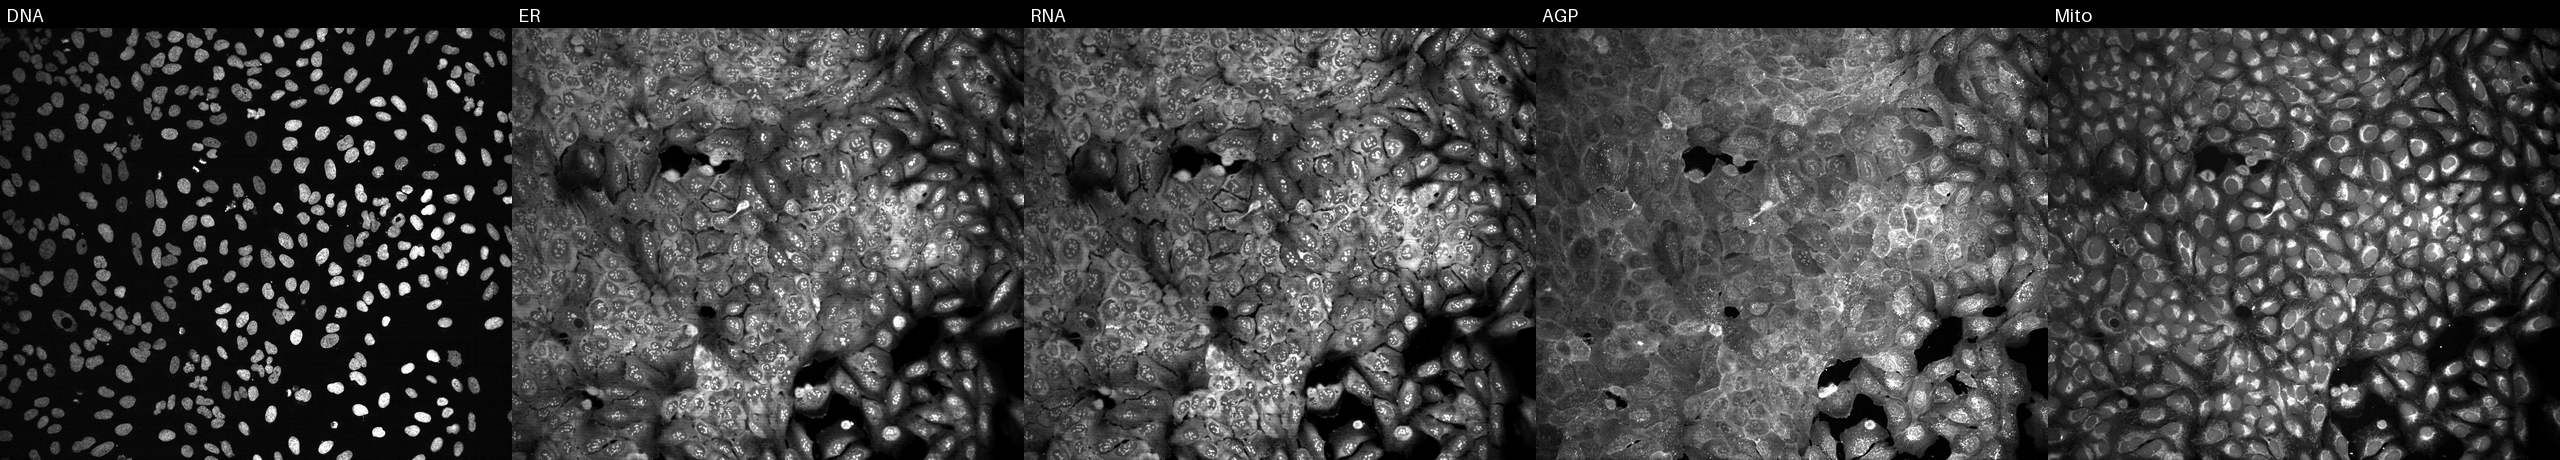
JUMP Cell Painting — CRISPR plate. U2OS cells CRISPR-edited to disrupt PTGR2. Panels show, left to right, Hoechst 33342, concanavalin A, SYTO 14, phalloidin and WGA, MitoTracker.